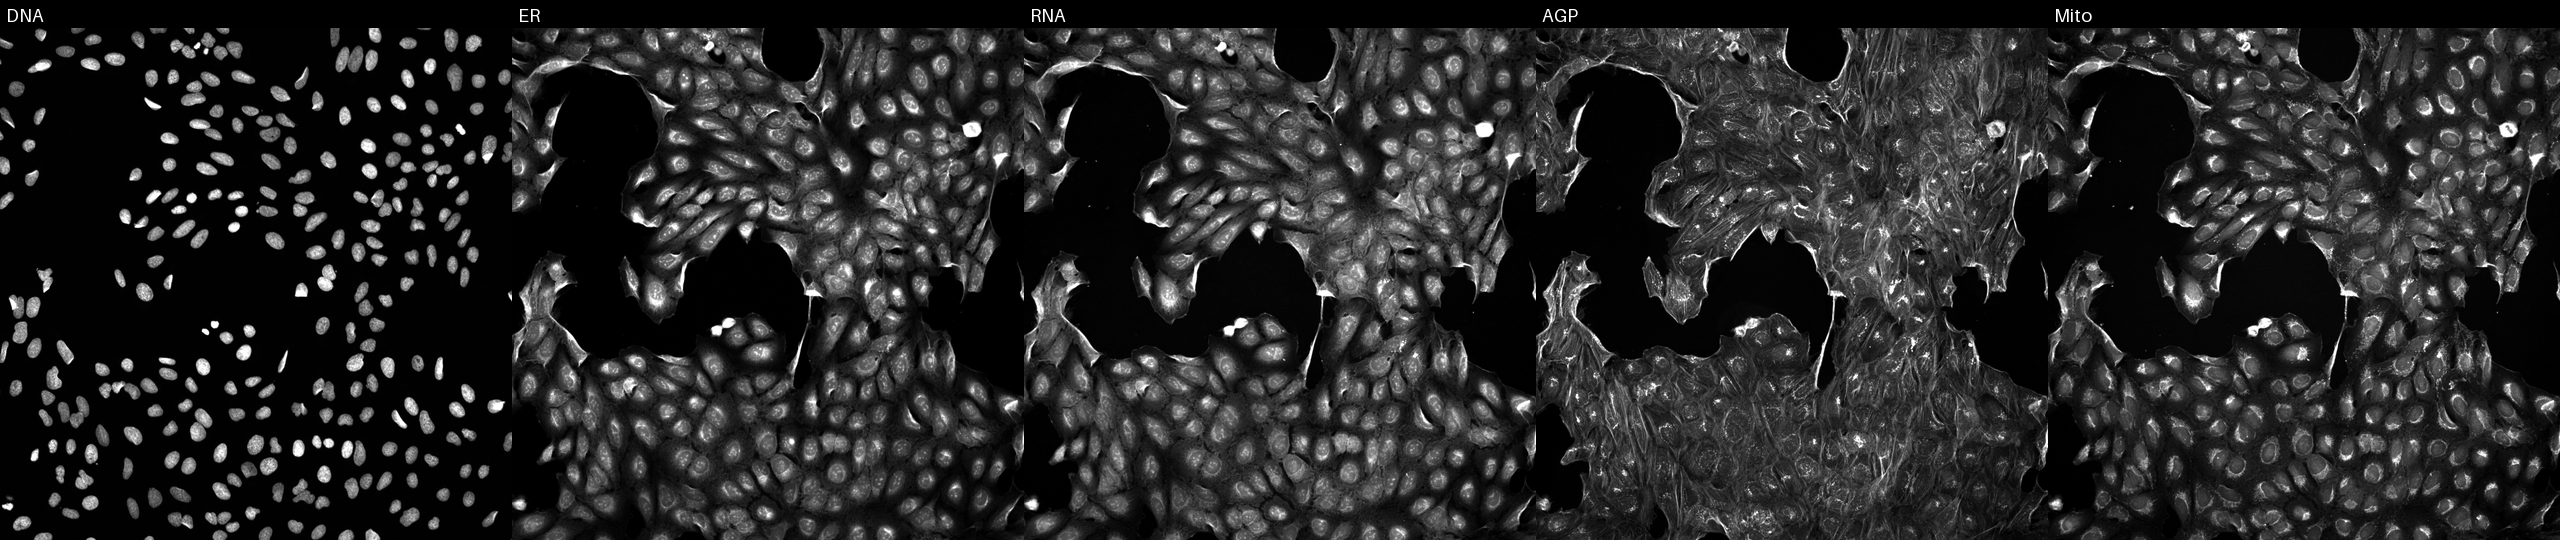
U2OS cells, Cell Painting assay, exposed to the positive-control compound aloxistatin (JUMP id JCP2022_085227). Channels (left→right): DNA (nuclei); ER (endoplasmic reticulum); RNA (nucleoli and cytoplasmic RNA); AGP (actin cytoskeleton, Golgi, and plasma membrane); Mito (mitochondria). Each panel is percentile-stretched 16-bit fluorescence. Source 5, plate APTJUM106, well I01.